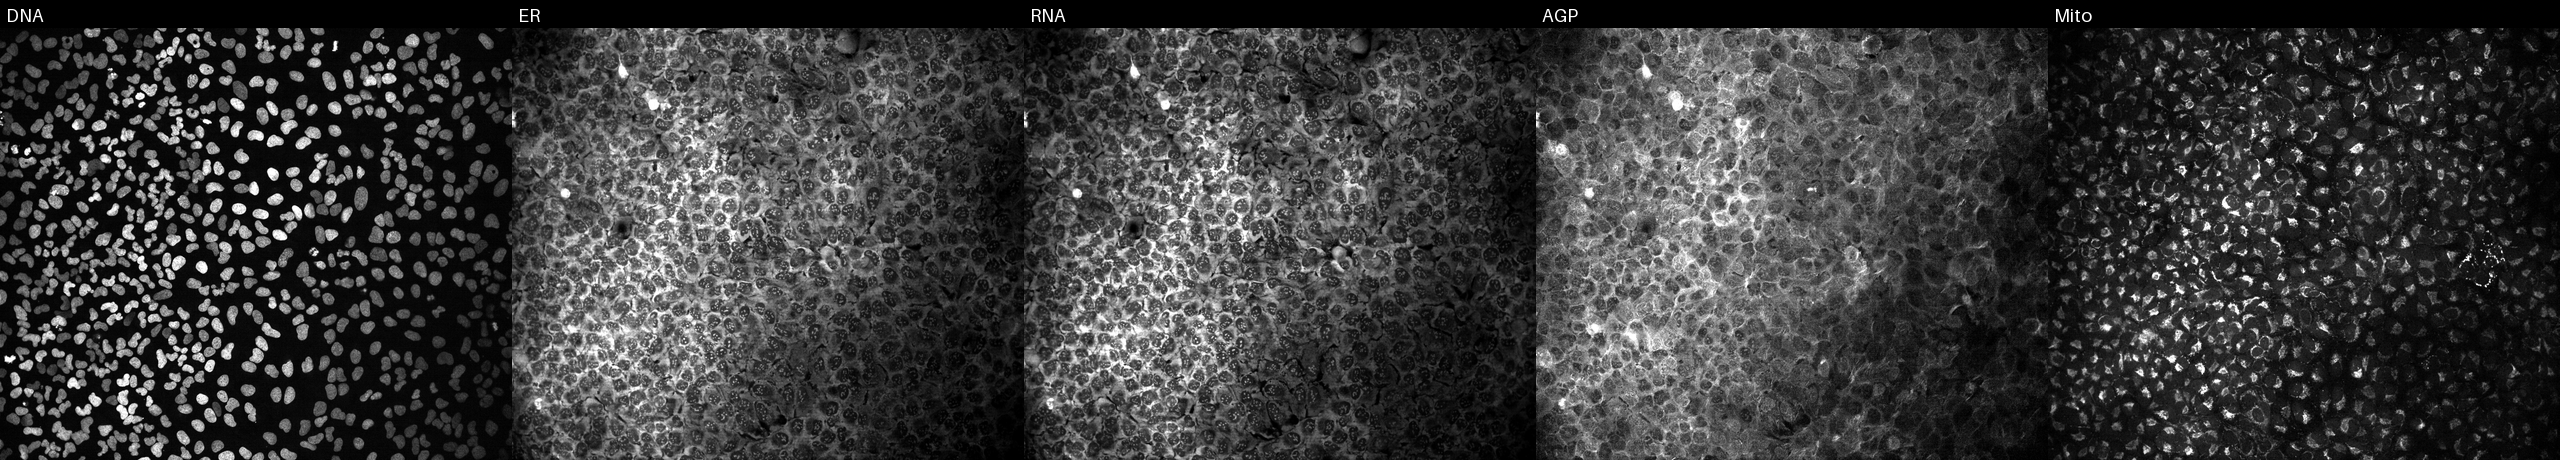
Five-channel Cell Painting image of U2OS cells with no CRISPR guide (negative control) (JUMP id JCP2022_800001). The five panels, left to right, show Hoechst 33342, concanavalin A, SYTO 14, phalloidin and WGA, MitoTracker. Source 13, plate CP-CC9-R3-01, well M23.